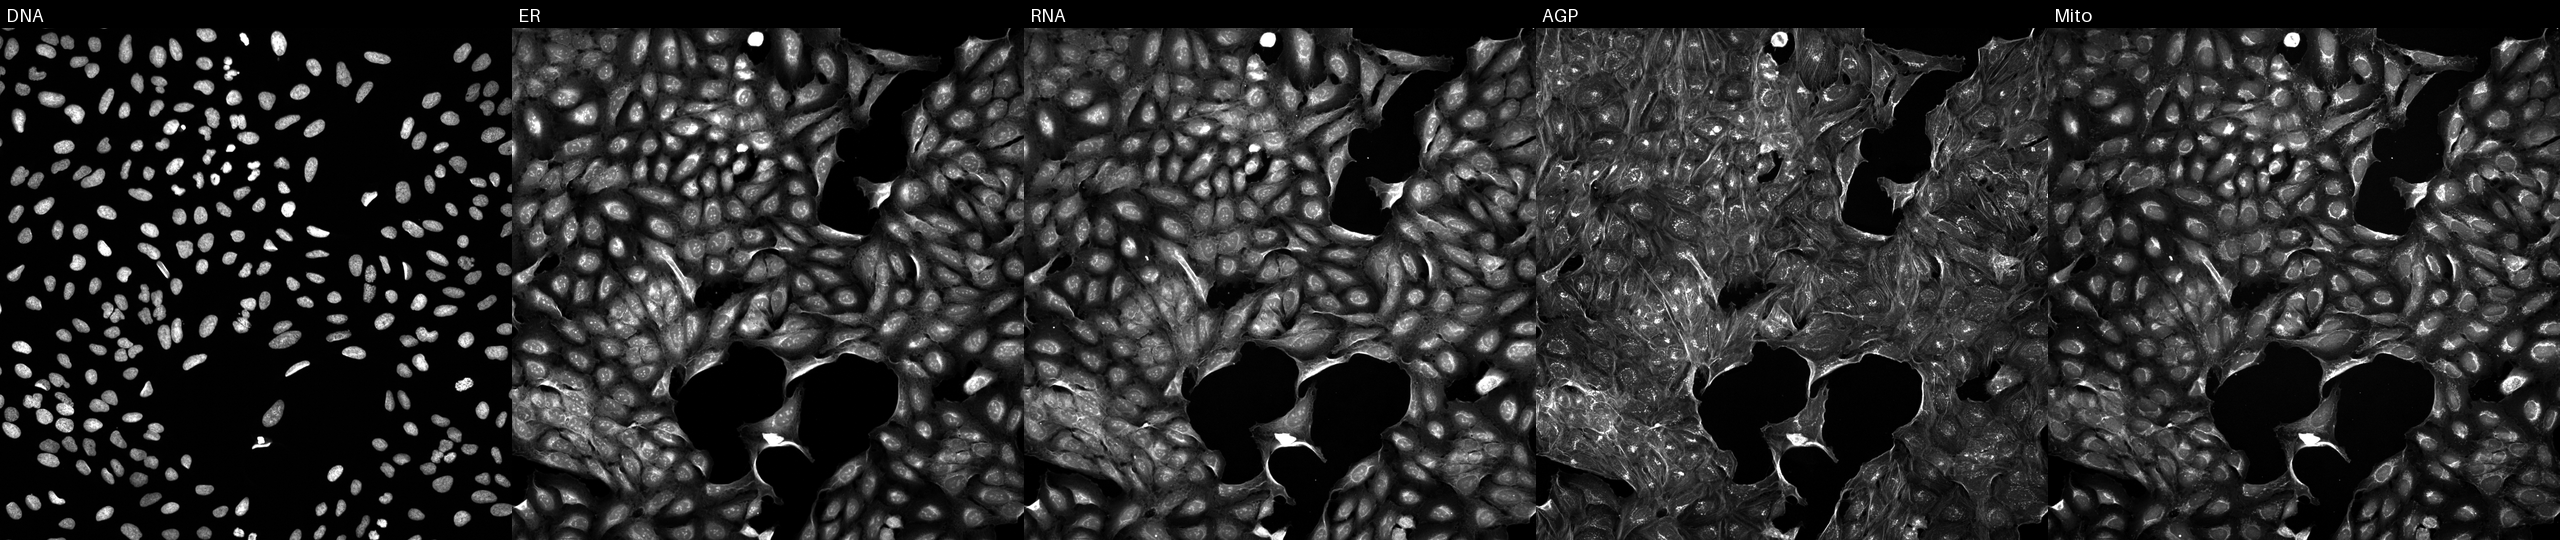
Five-channel Cell Painting image of U2OS cells perturbed with a small-molecule compound (JUMP id JCP2022_022179). From left to right: DNA (nuclei); ER (endoplasmic reticulum); RNA (nucleoli and cytoplasmic RNA); AGP (actin cytoskeleton, Golgi, and plasma membrane); Mito (mitochondria).